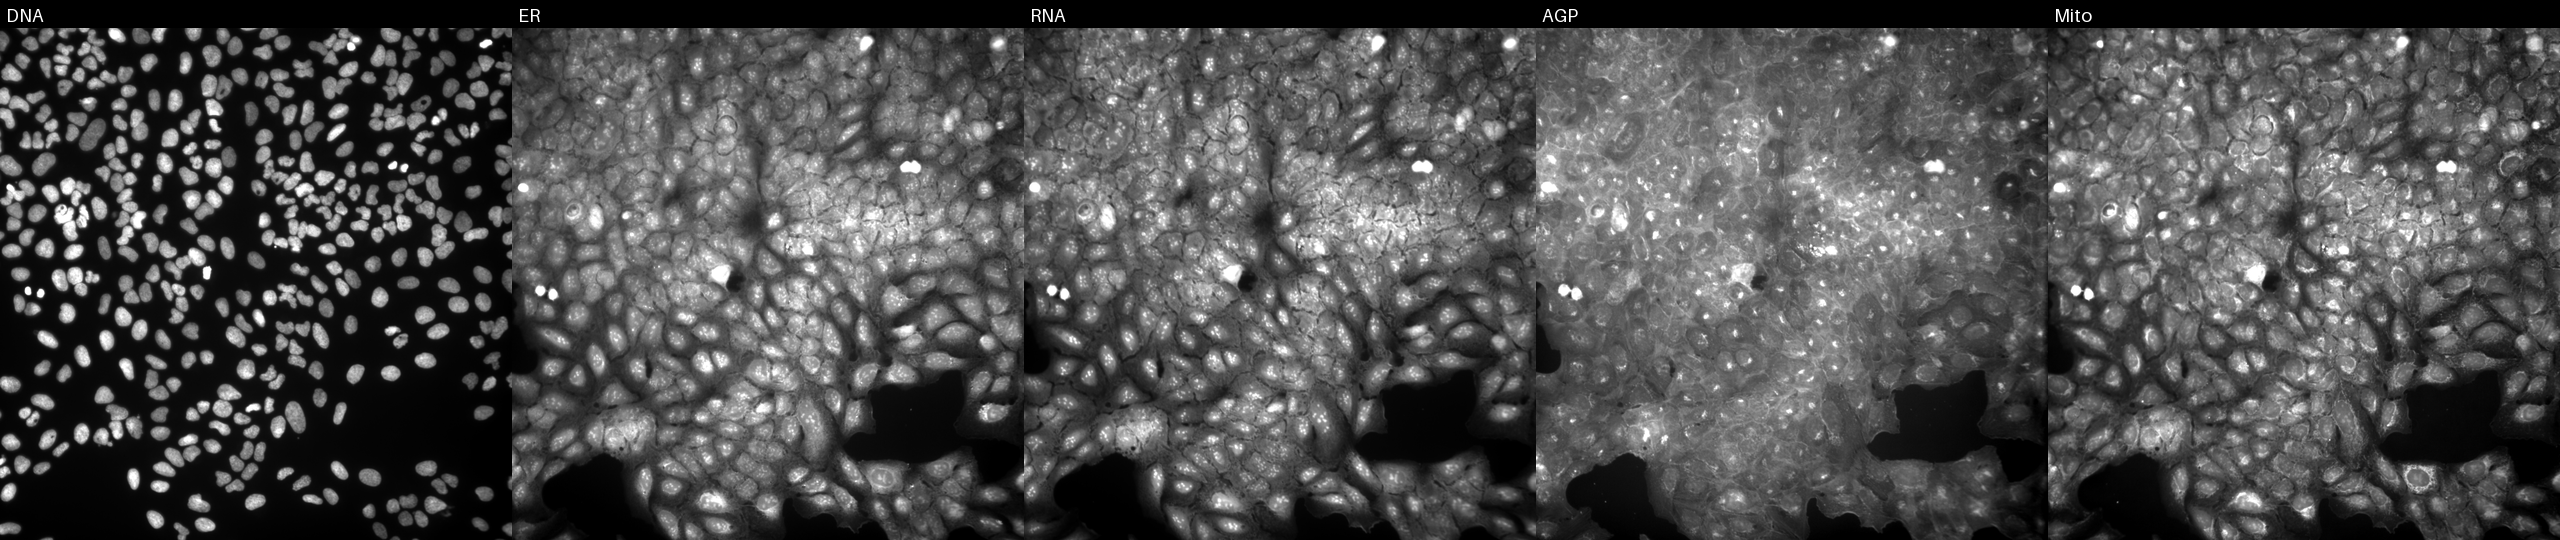
Panels show, left to right, DNA, ER, RNA, AGP, and Mito. U2OS osteosarcoma cells perturbed with a small-molecule compound. Cell Painting assay, JUMP-CP dataset. Source 9, plate GR00003381, well N40.